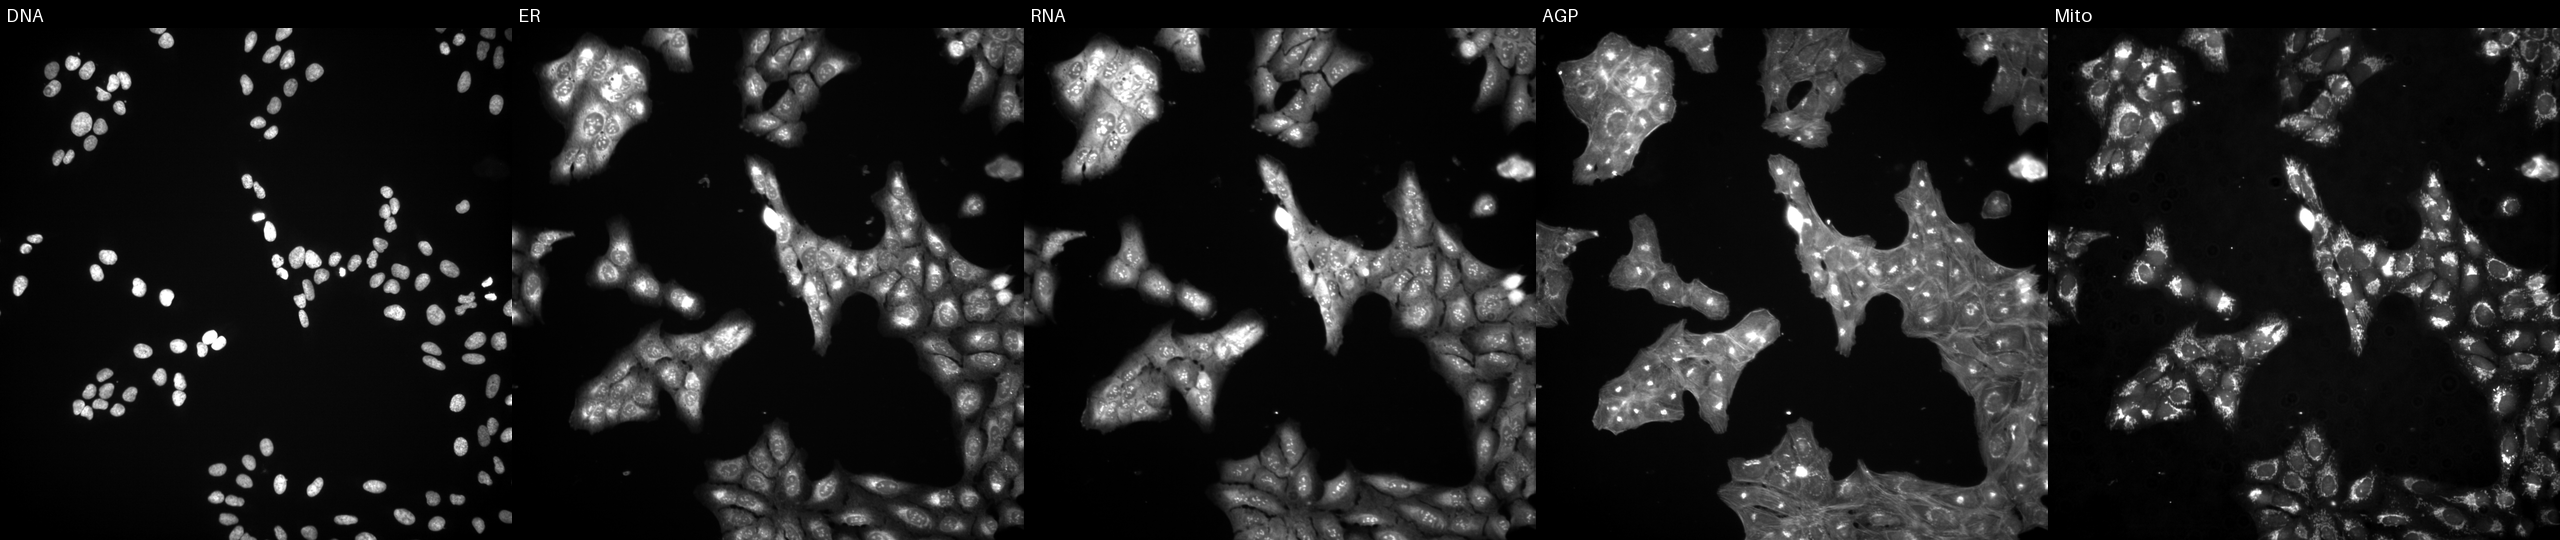
JUMP Cell Painting — TARGET2 plate. U2OS cells perturbed with a small-molecule compound (InChIKey ULYONBAOIMCNEH-UHFFFAOYSA-N). Panels show, left to right, Hoechst 33342, concanavalin A, SYTO 14, phalloidin and WGA, MitoTracker. Source 3, plate JCPQC052, well H23.